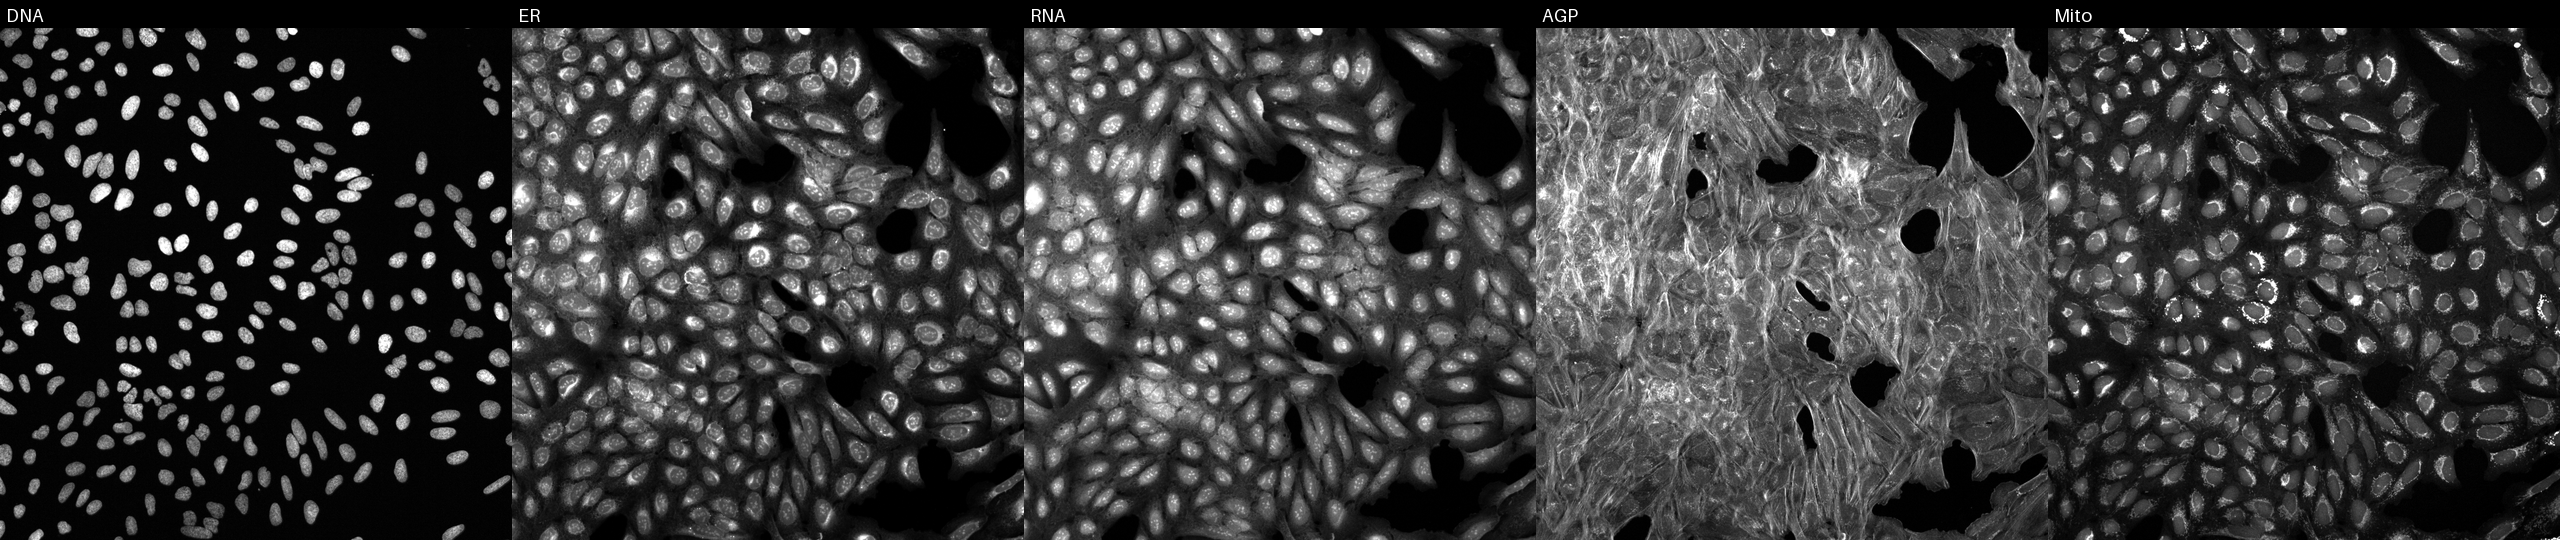
Five-channel Cell Painting image of U2OS cells perturbed with a small-molecule compound (JUMP id JCP2022_069285). From left to right: DNA, ER, RNA, AGP, and Mito.